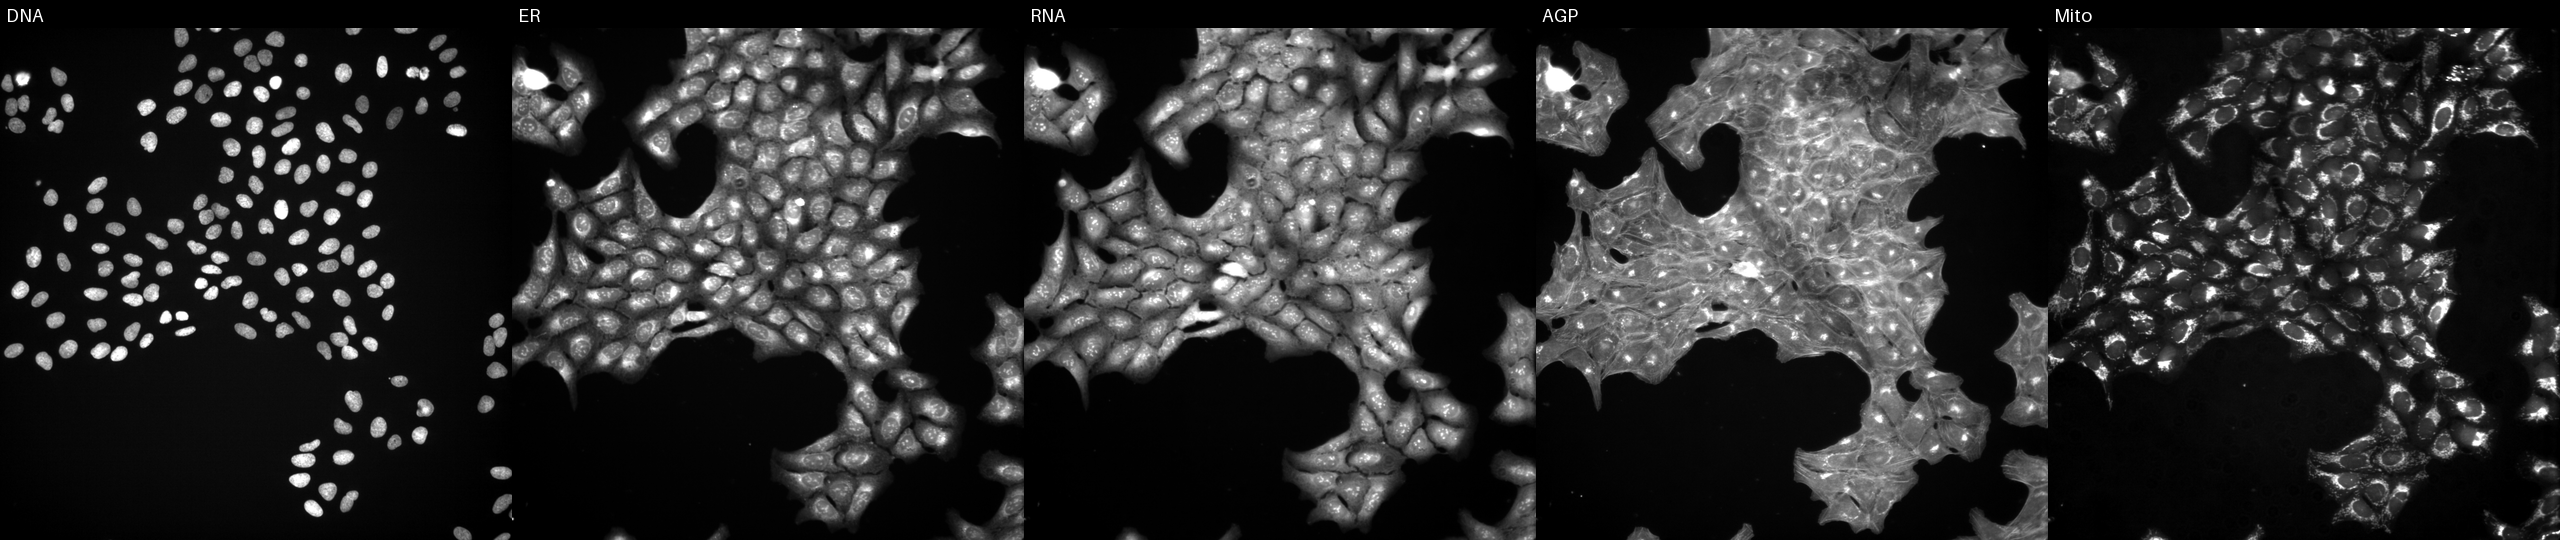
U2OS cells, Cell Painting assay, exposed to a small-molecule compound (InChIKey HFNKQEVNSGCOJV-UHFFFAOYSA-N) (JUMP id JCP2022_029868). From left to right: DNA (nuclei); ER (endoplasmic reticulum); RNA (nucleoli and cytoplasmic RNA); AGP (actin cytoskeleton, Golgi, and plasma membrane); Mito (mitochondria). Each panel is percentile-stretched 16-bit fluorescence. Source 3, plate JCPQC053, well J22.